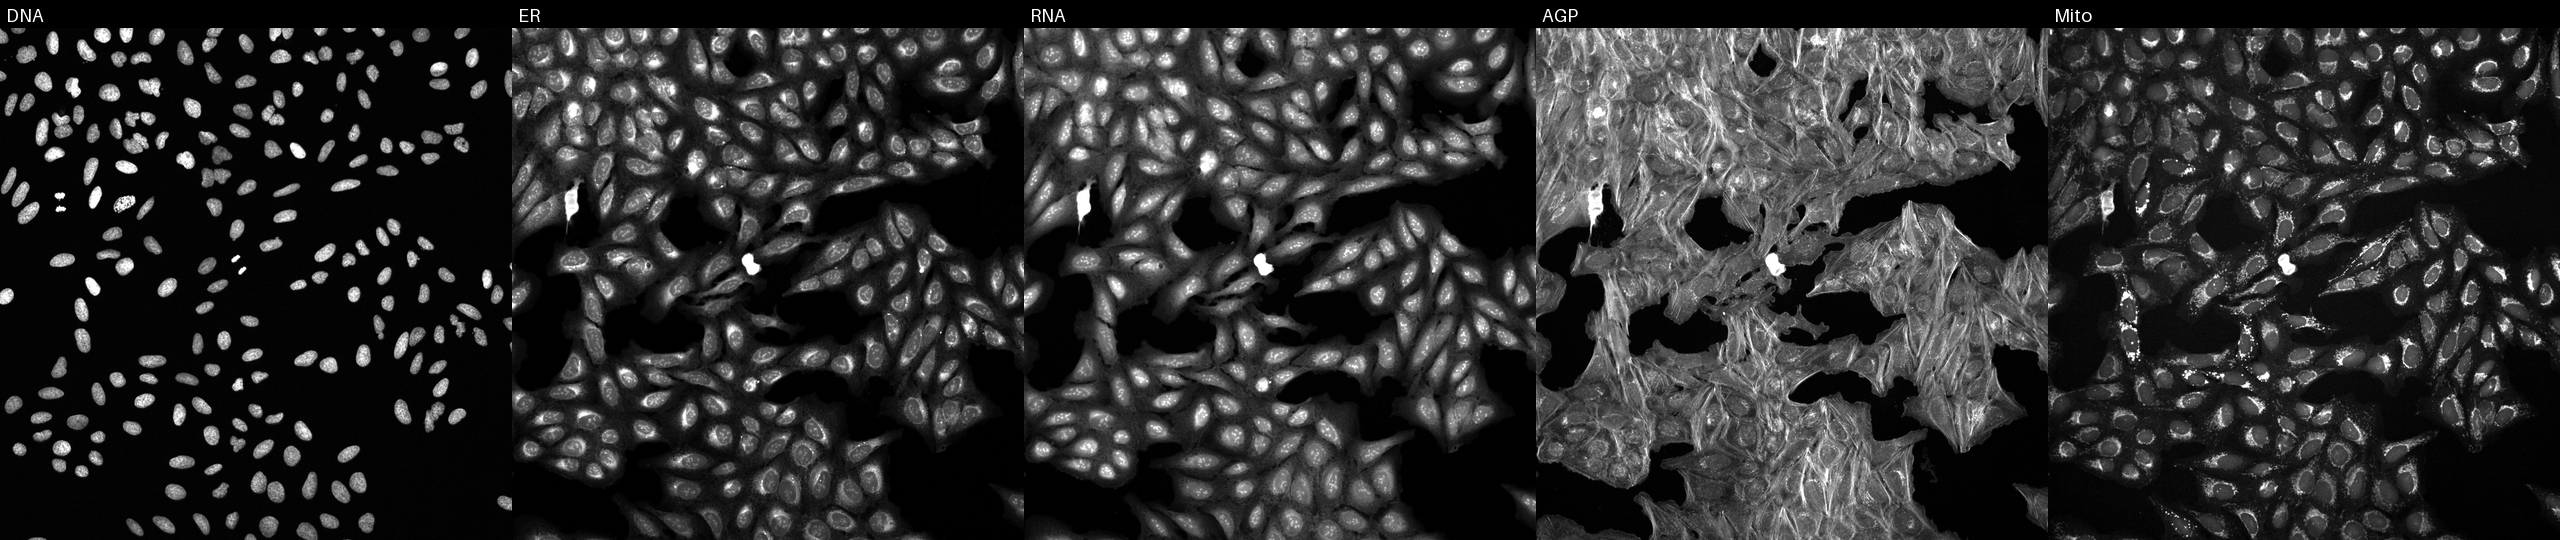
High-content fluorescence microscopy (Cell Painting). Cell line: U2OS. Perturbation: treated with a small-molecule compound (InChIKey ZYEPPCFBZQSTGY-UHFFFAOYSA-N) (JUMP id JCP2022_116420). The five panels, left to right, show DNA, ER, RNA, AGP, and Mito.